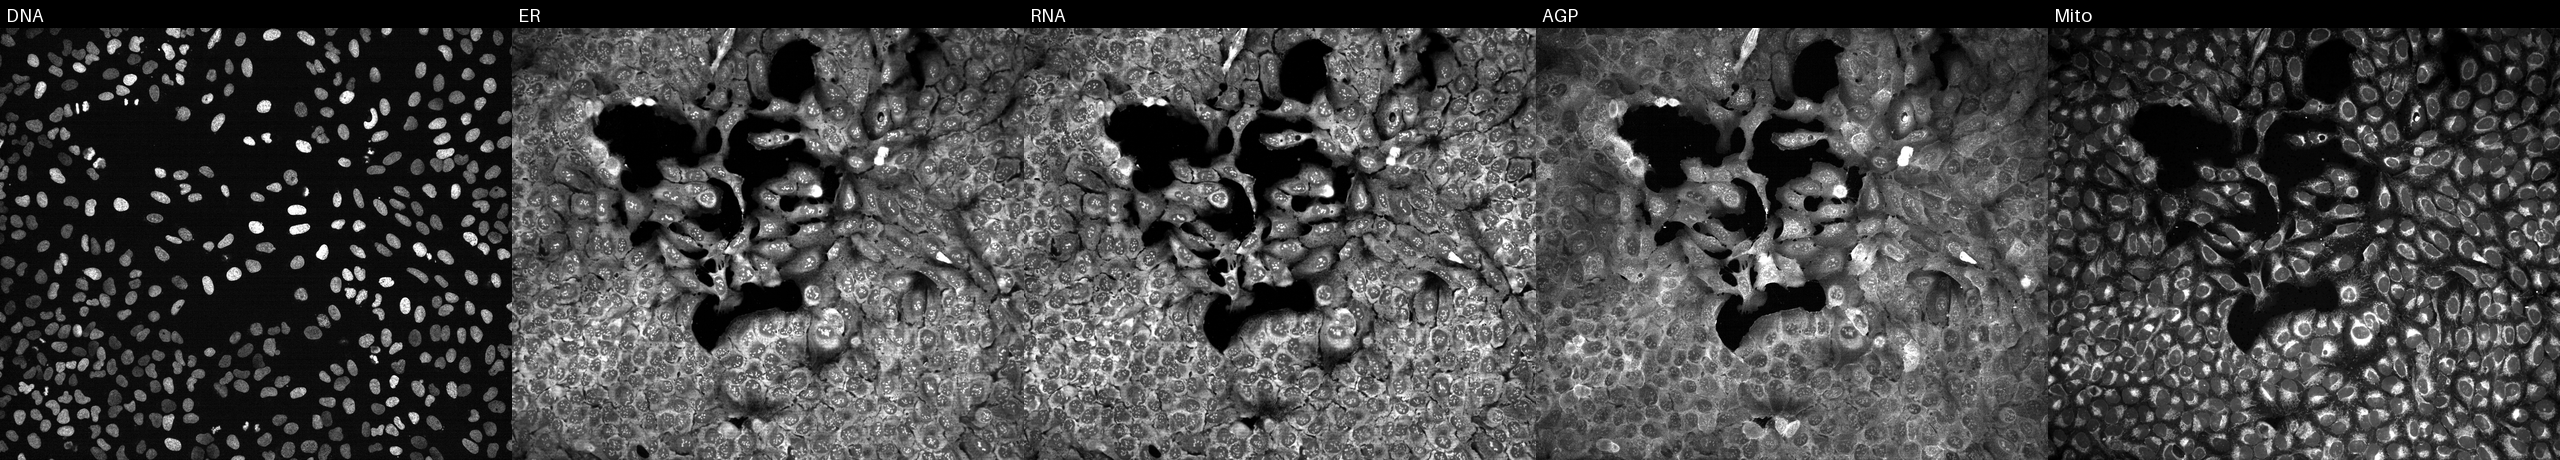
The five panels, left to right, show DNA, ER, RNA, AGP, and Mito. U2OS osteosarcoma cells following CRISPR knockout of ARL4D (JUMP id JCP2022_800588). Cell Painting assay, JUMP-CP dataset.